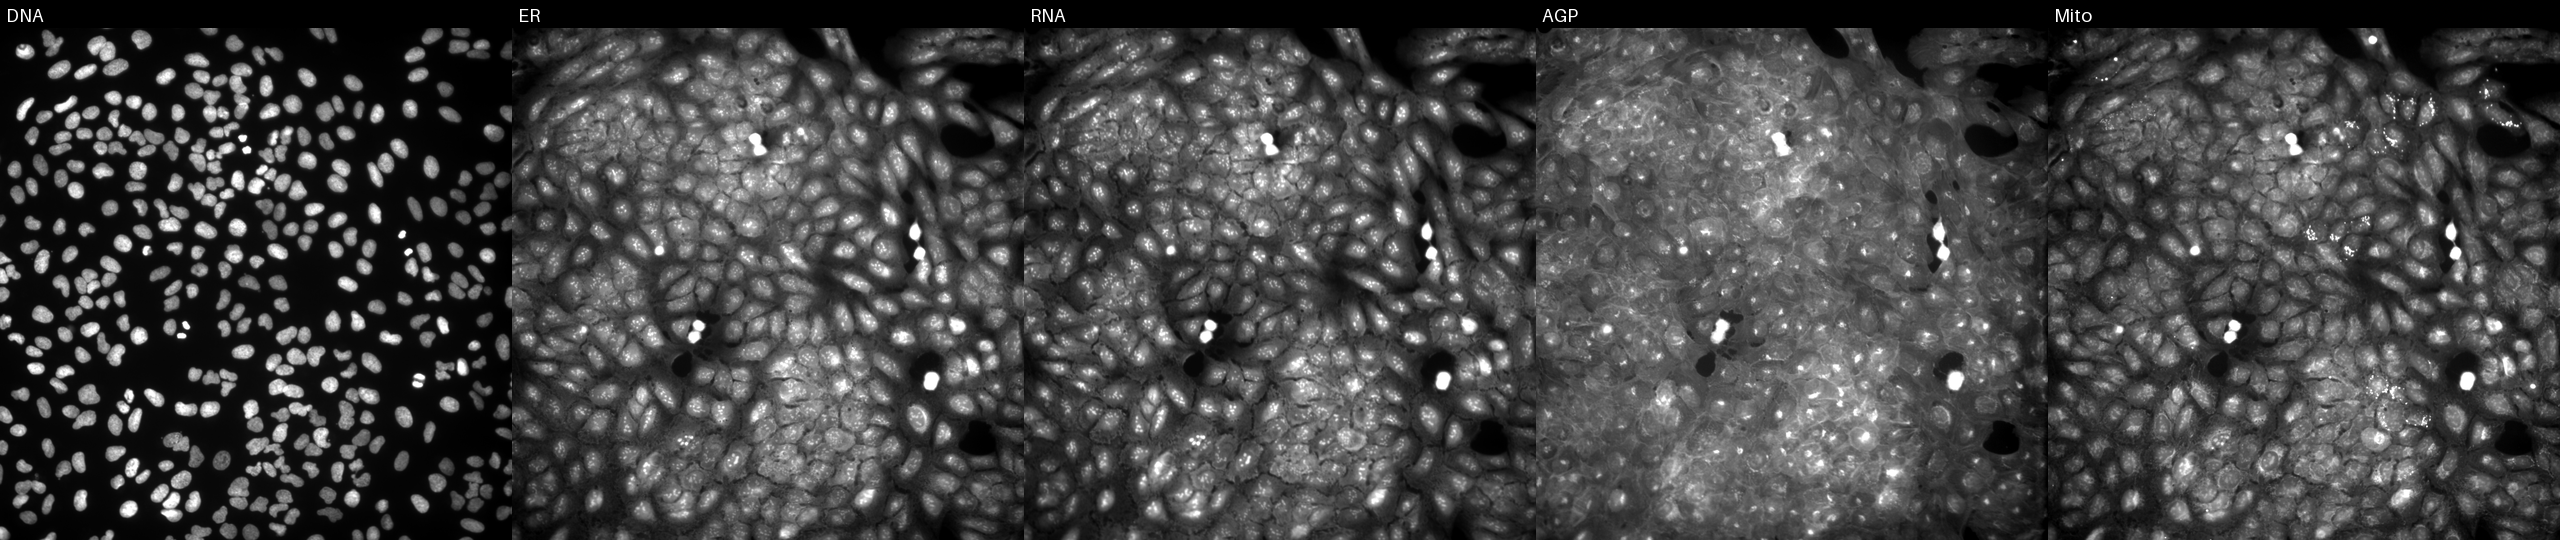
The five panels, left to right, show Hoechst 33342, concanavalin A, SYTO 14, phalloidin and WGA, MitoTracker. U2OS osteosarcoma cells perturbed with a small-molecule compound (InChIKey WJOQPWLAHDMLAU-UHFFFAOYSA-N) (JUMP id JCP2022_099193). Cell Painting assay, JUMP-CP dataset.